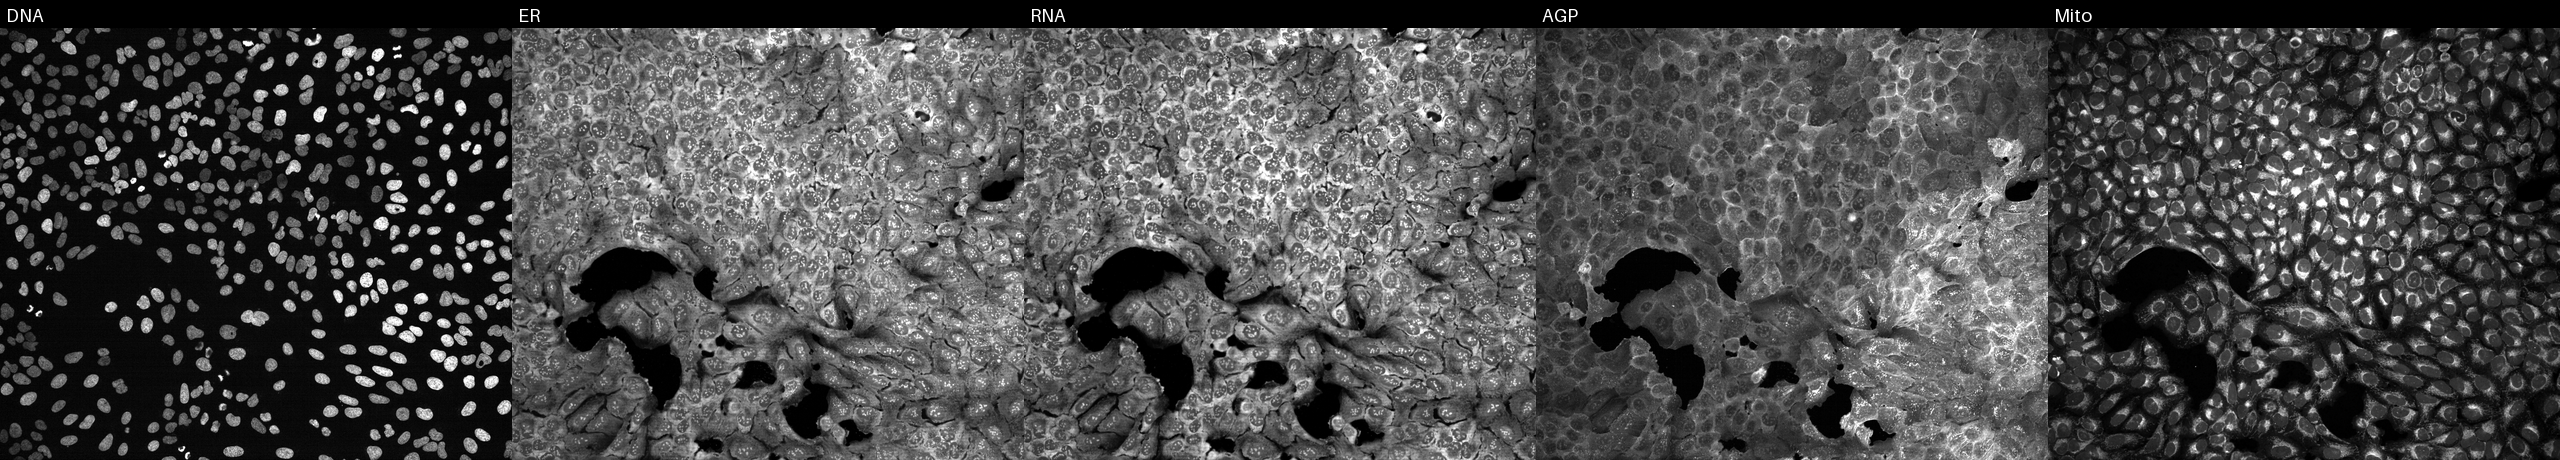
Five-channel Cell Painting image of U2OS cells with SOX21 knocked out by CRISPR. From left to right: DNA, ER, RNA, AGP, and Mito. Source 13, plate CP-CC9-R6-19, well F08.